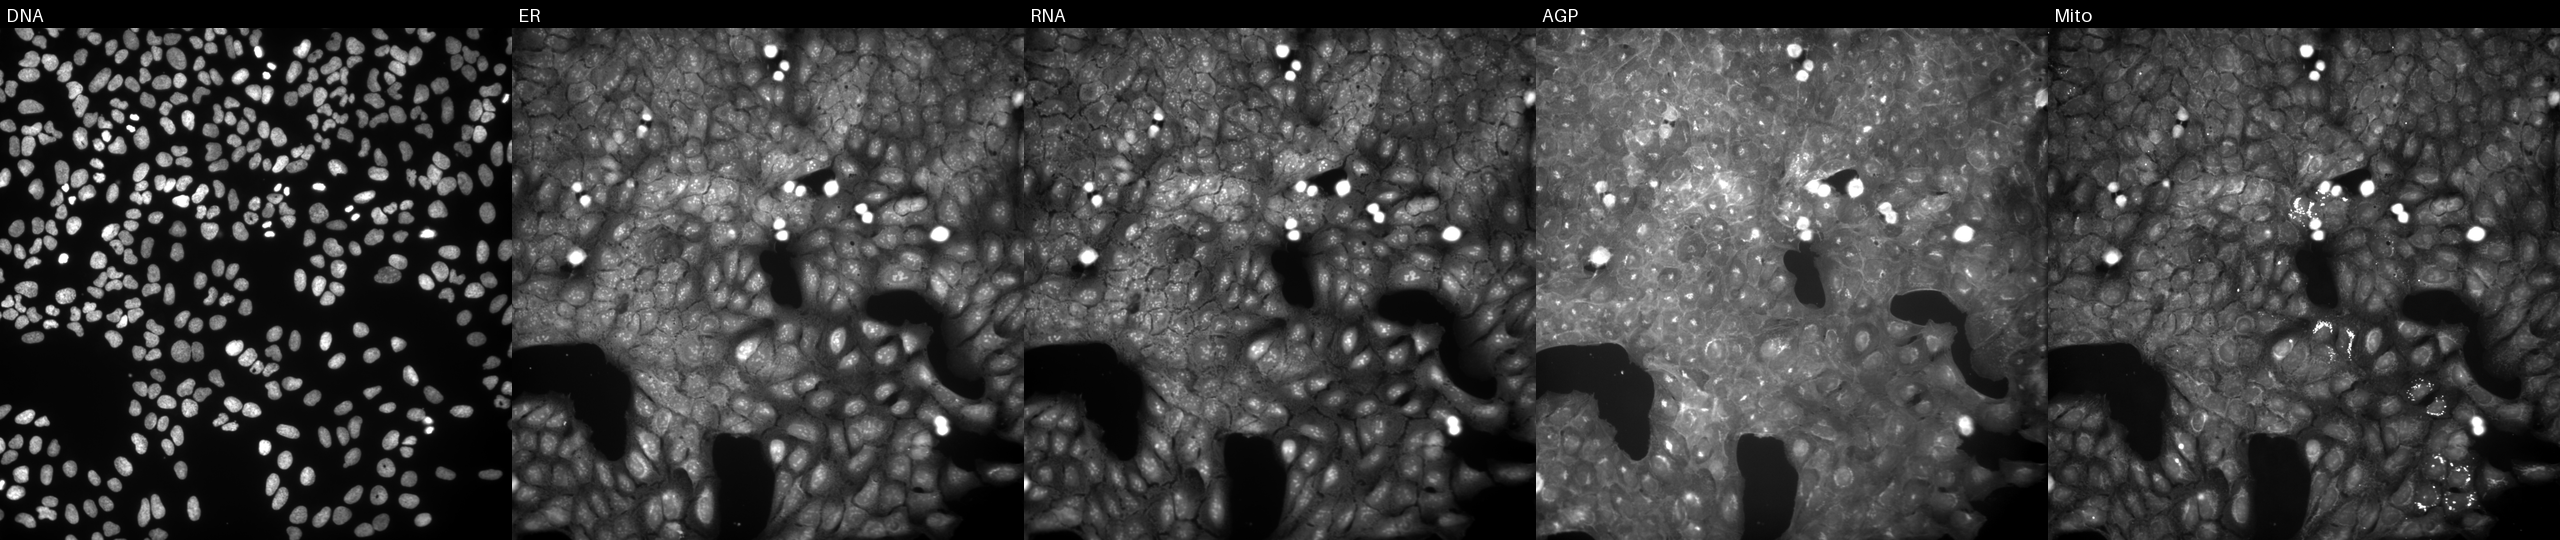
U2OS cells, Cell Painting assay, exposed to a small-molecule compound (InChIKey DCCNIOKRCSFGQE-UHFFFAOYSA-N) (JUMP id JCP2022_014966). Panels show, left to right, DNA, ER, RNA, AGP, and Mito. Each panel is percentile-stretched 16-bit fluorescence. Source 9, plate GR00003381, well Q34.